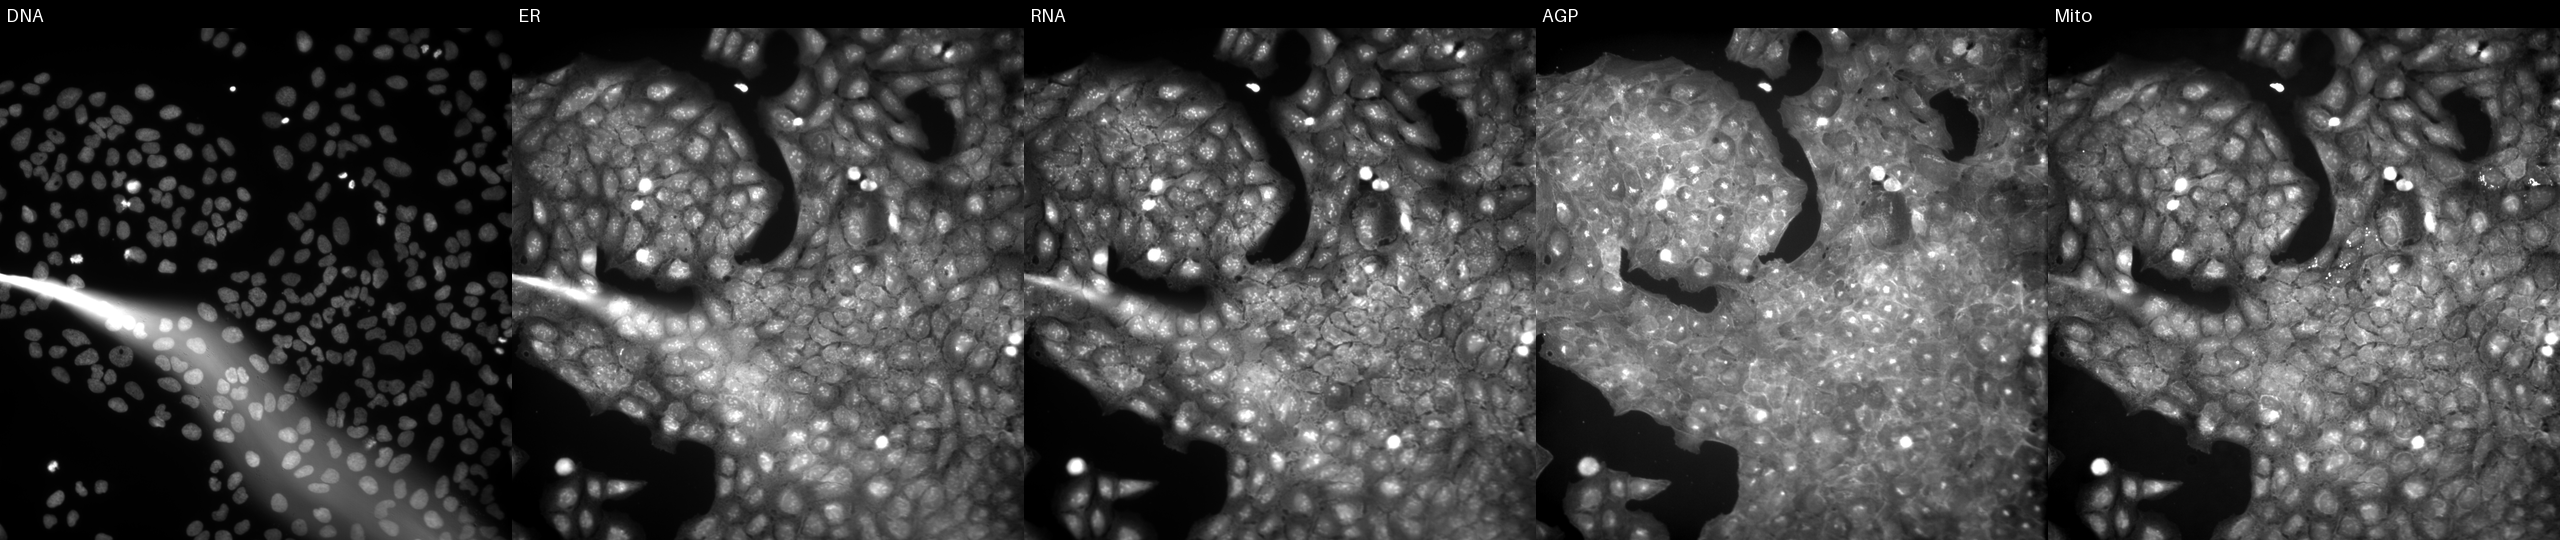
JUMP Cell Painting — COMPOUND plate. U2OS cells treated with DMSO vehicle only (negative control) (JUMP id JCP2022_033924). Panels show, left to right, DNA, ER, RNA, AGP, and Mito.